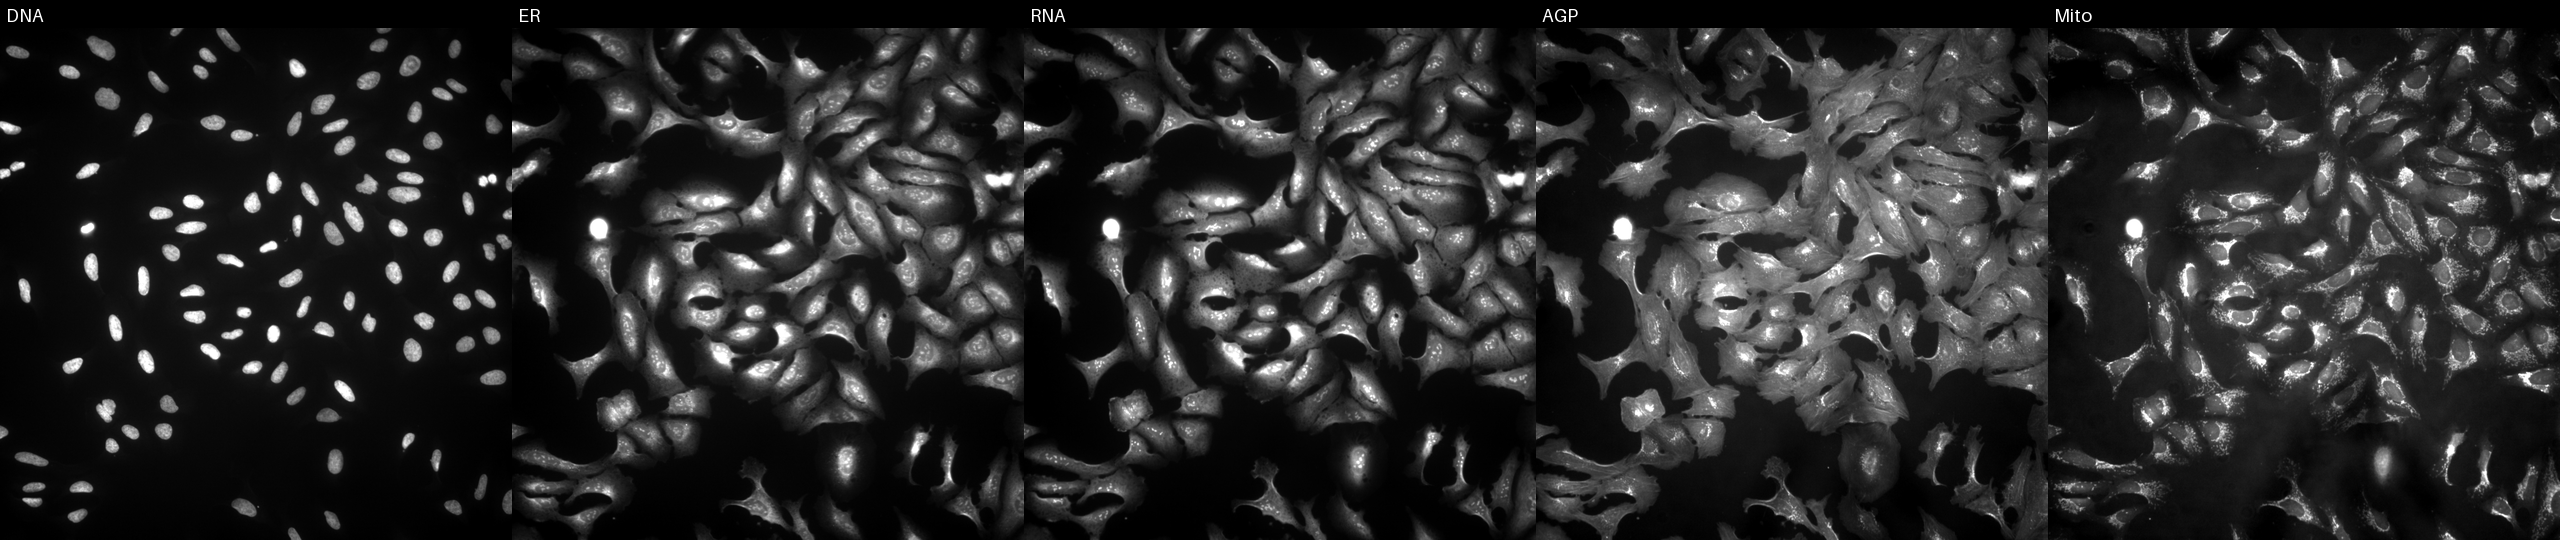
JUMP Cell Painting — ORF plate. U2OS cells overexpressing HYAL3 via ORF transduction (JUMP id JCP2022_906757). The five panels, left to right, show Hoechst 33342, concanavalin A, SYTO 14, phalloidin and WGA, MitoTracker. Source 4, plate BR00123506, well E10.